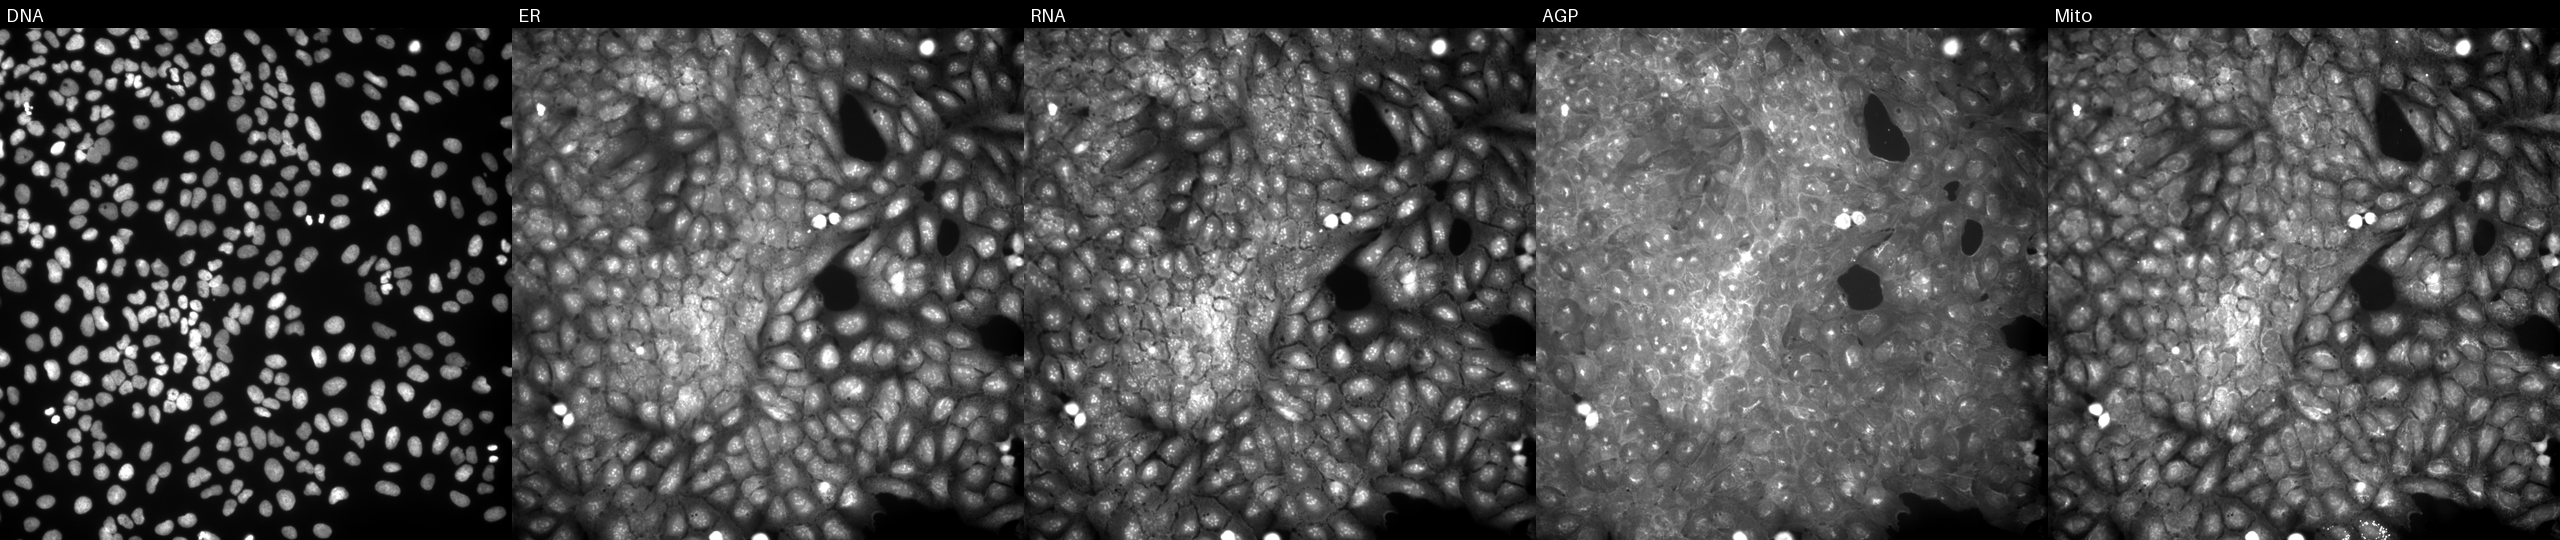
JUMP Cell Painting — COMPOUND plate. U2OS cells exposed to the positive-control compound TC-S-7004. From left to right: Hoechst 33342, concanavalin A, SYTO 14, phalloidin and WGA, MitoTracker.